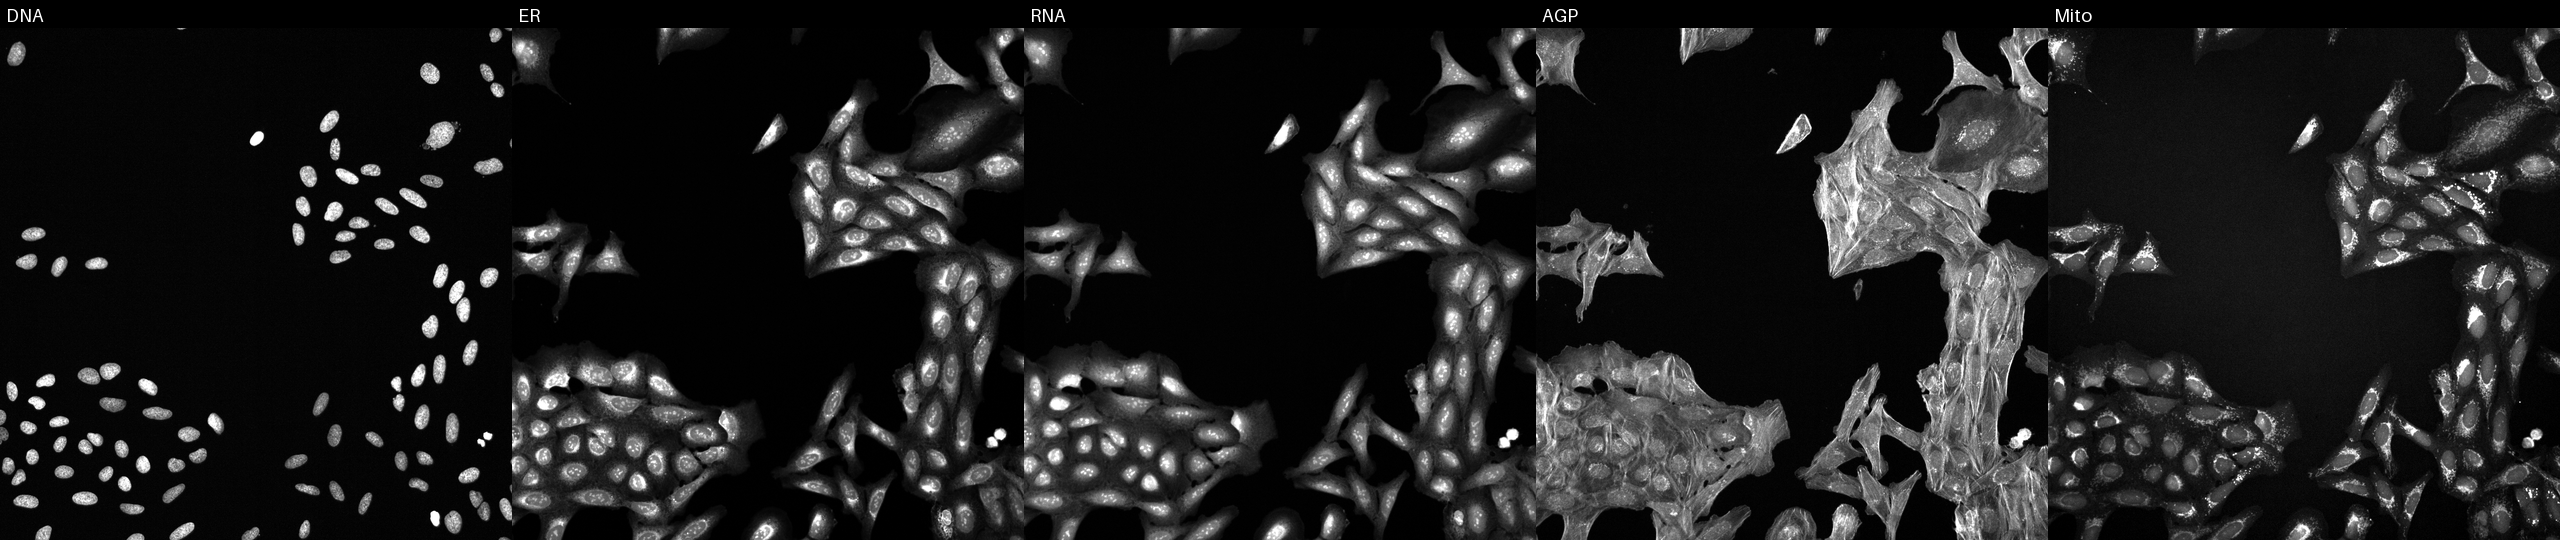
Five-channel Cell Painting image of U2OS cells treated with quinidine (positive-control compound) (JUMP id JCP2022_050797). The five panels, left to right, show DNA, ER, RNA, AGP, and Mito. Source 6, plate 110000293093, well A02.